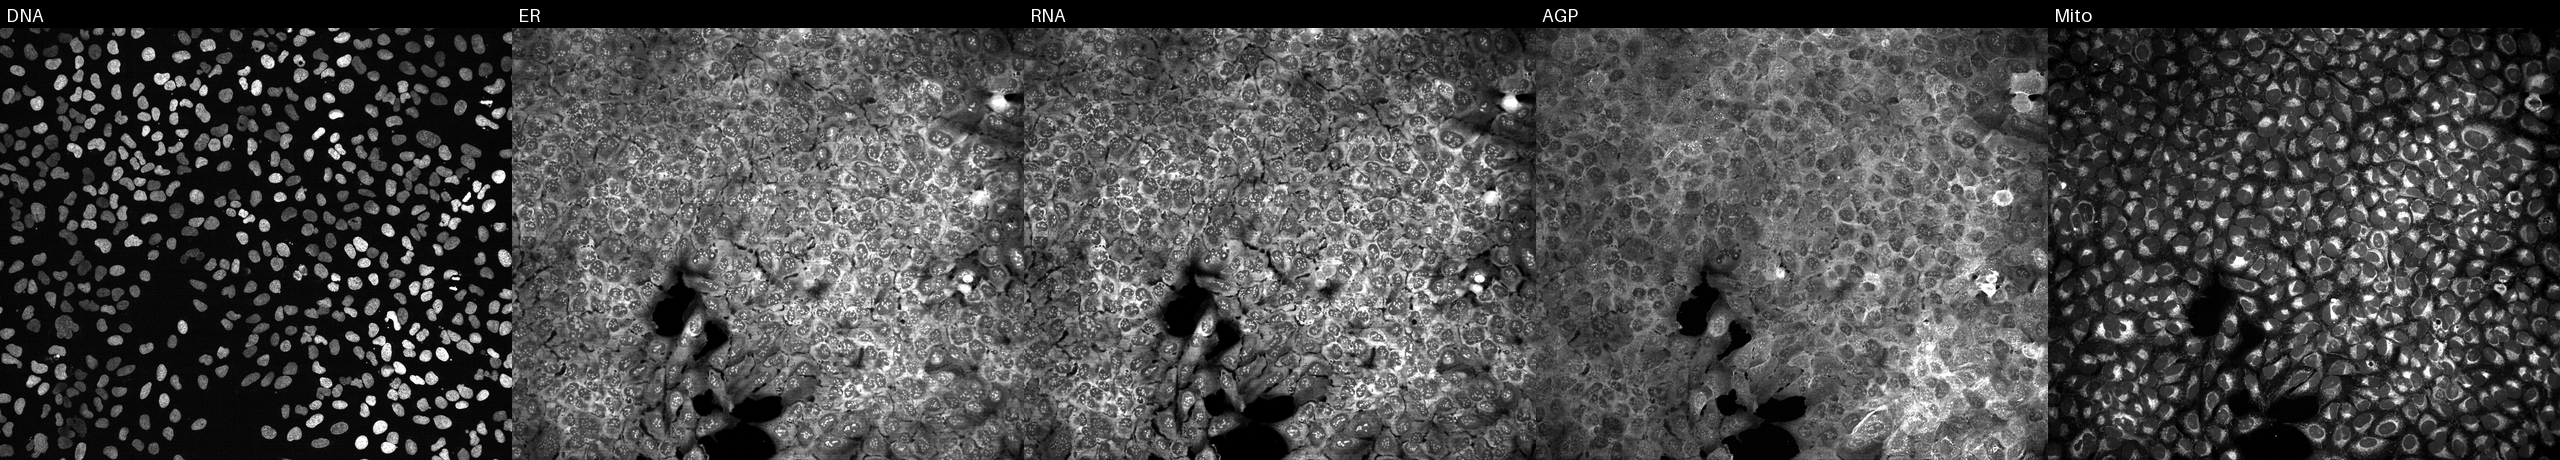
Panels show, left to right, DNA (nuclei); ER (endoplasmic reticulum); RNA (nucleoli and cytoplasmic RNA); AGP (actin cytoskeleton, Golgi, and plasma membrane); Mito (mitochondria). U2OS osteosarcoma cells with IBSP knocked out by CRISPR. Cell Painting assay, JUMP-CP dataset. Source 13, plate CP-CC9-R3-02, well J03.